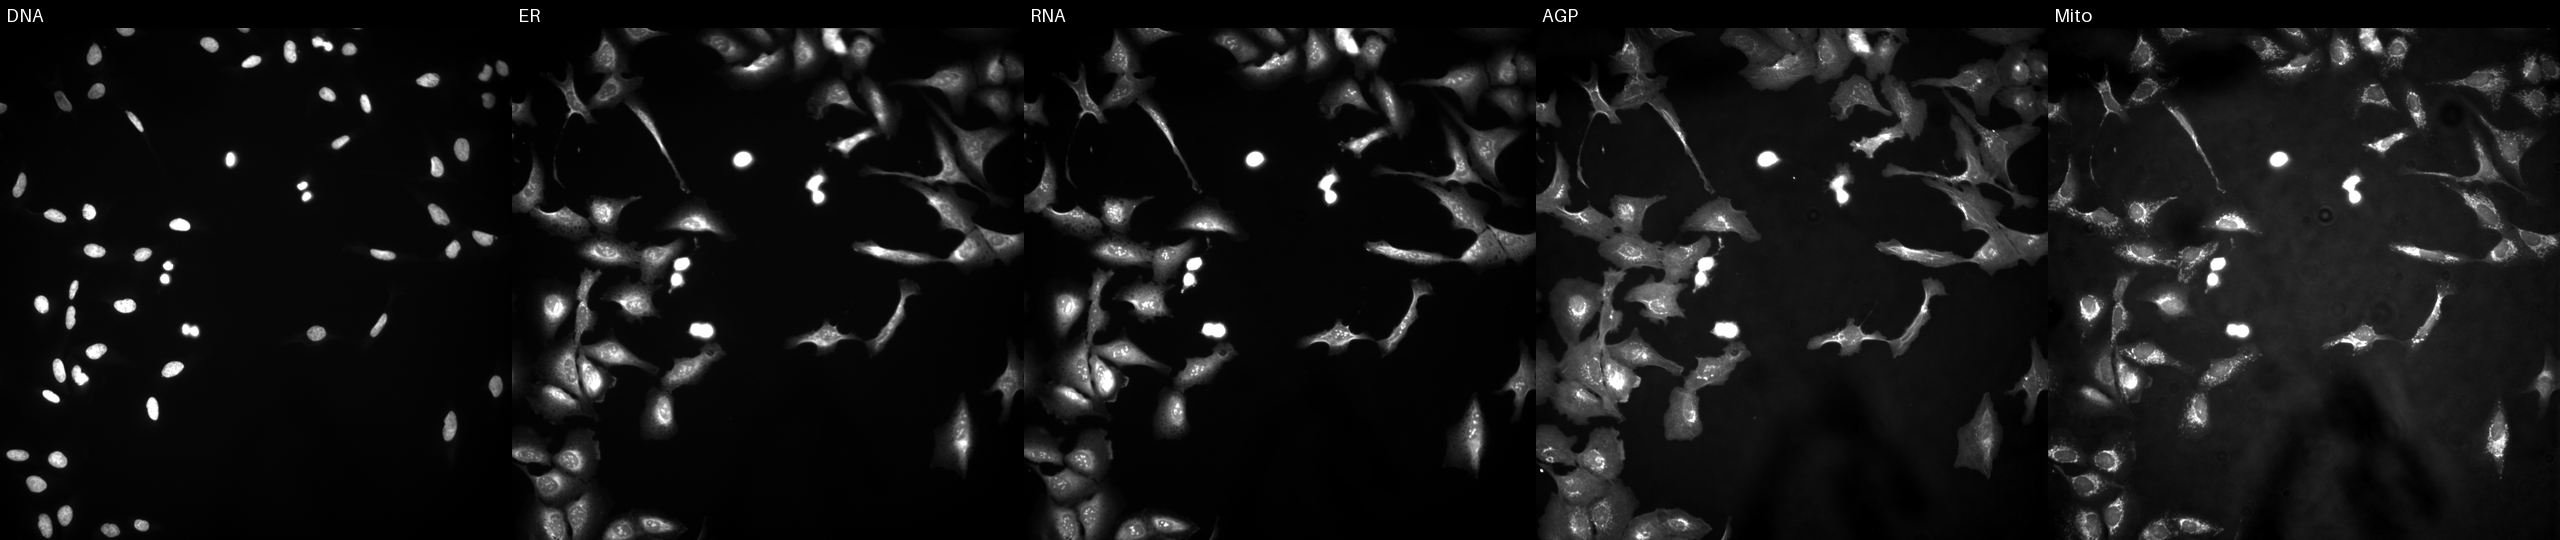
This image strip shows the five Cell Painting channels for a single field of U2OS cells overexpressing UCP3 via ORF transduction. Channels (left→right): Hoechst 33342, concanavalin A, SYTO 14, phalloidin and WGA, MitoTracker. Source 4, plate BR00121543, well F18.